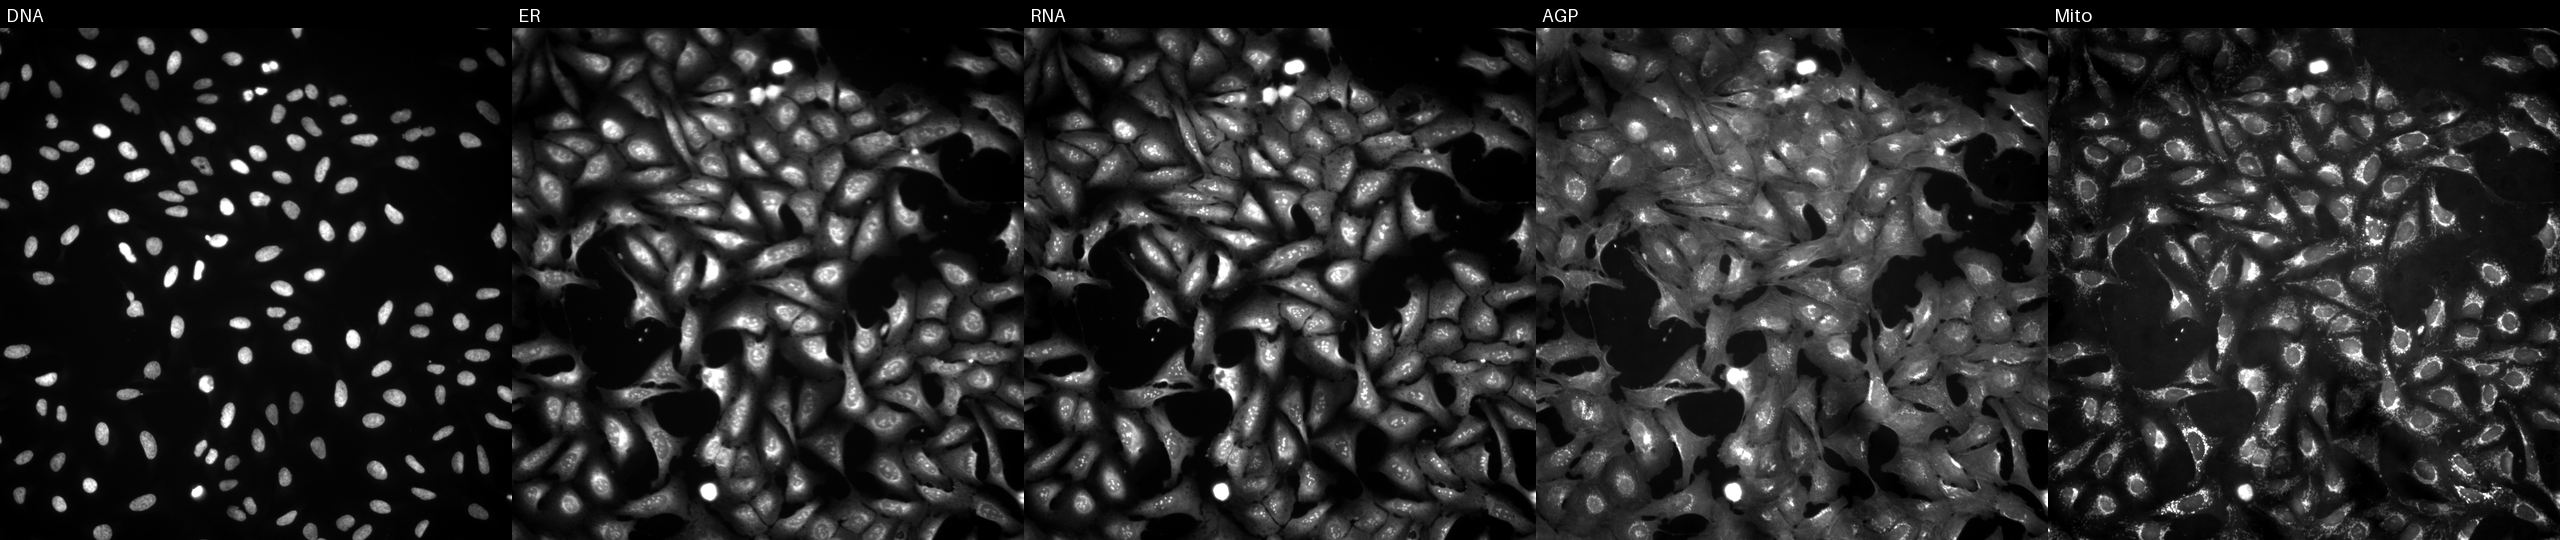
Five-channel Cell Painting image of U2OS cells overexpressing ZDHHC5 via ORF transduction. Channels (left→right): DNA (nuclei); ER (endoplasmic reticulum); RNA (nucleoli and cytoplasmic RNA); AGP (actin cytoskeleton, Golgi, and plasma membrane); Mito (mitochondria). Source 4, plate BR00121543, well B09.